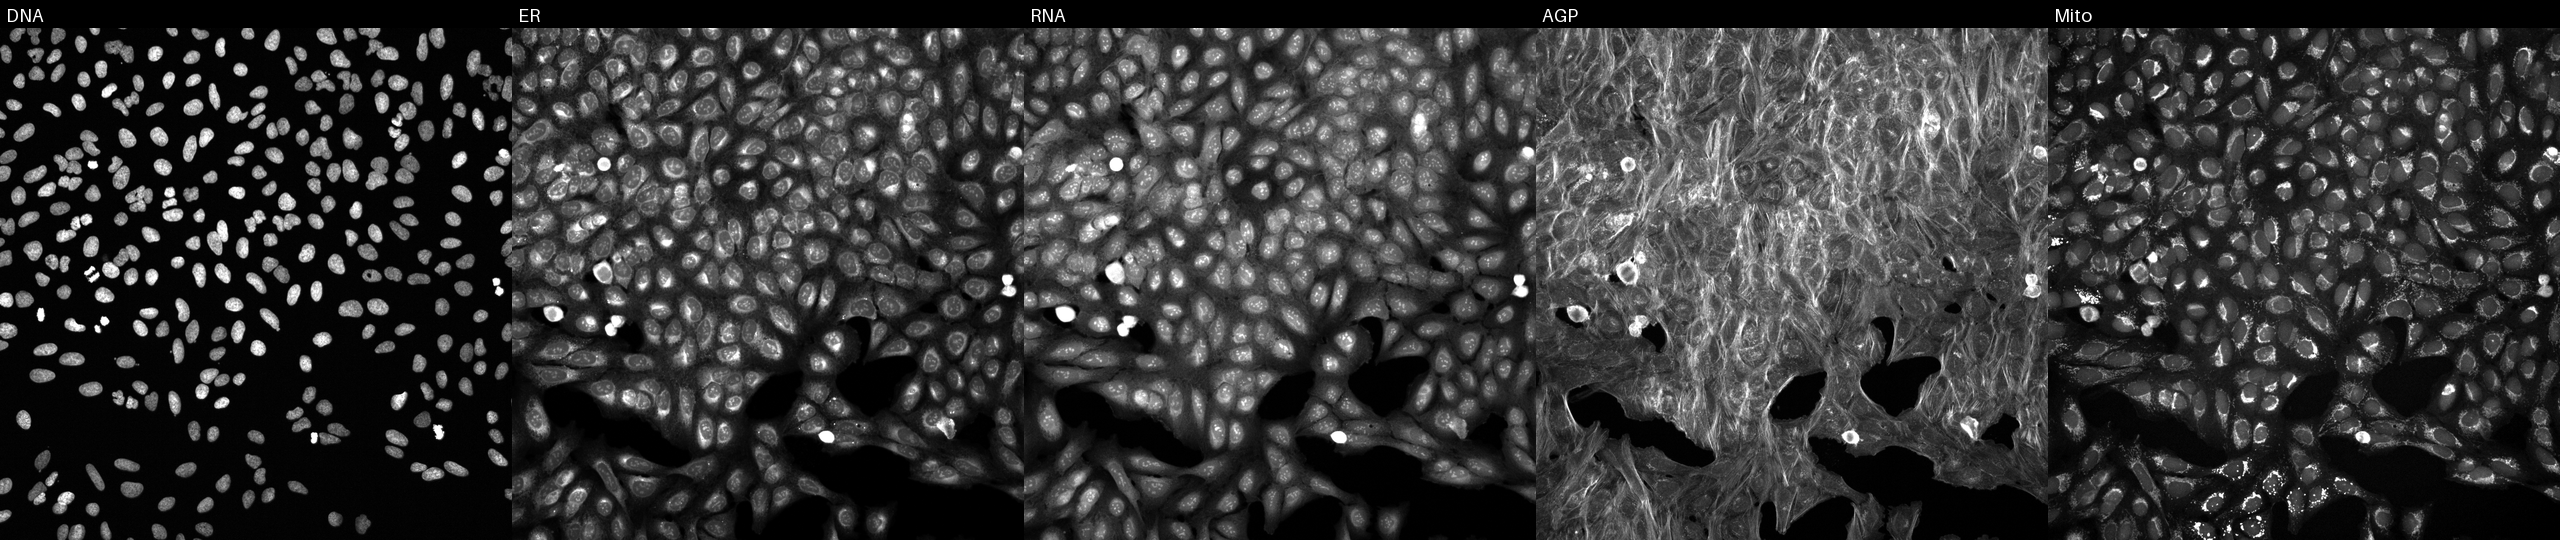
Five-channel Cell Painting image of U2OS cells perturbed with a small-molecule compound. From left to right: Hoechst 33342, concanavalin A, SYTO 14, phalloidin and WGA, MitoTracker.